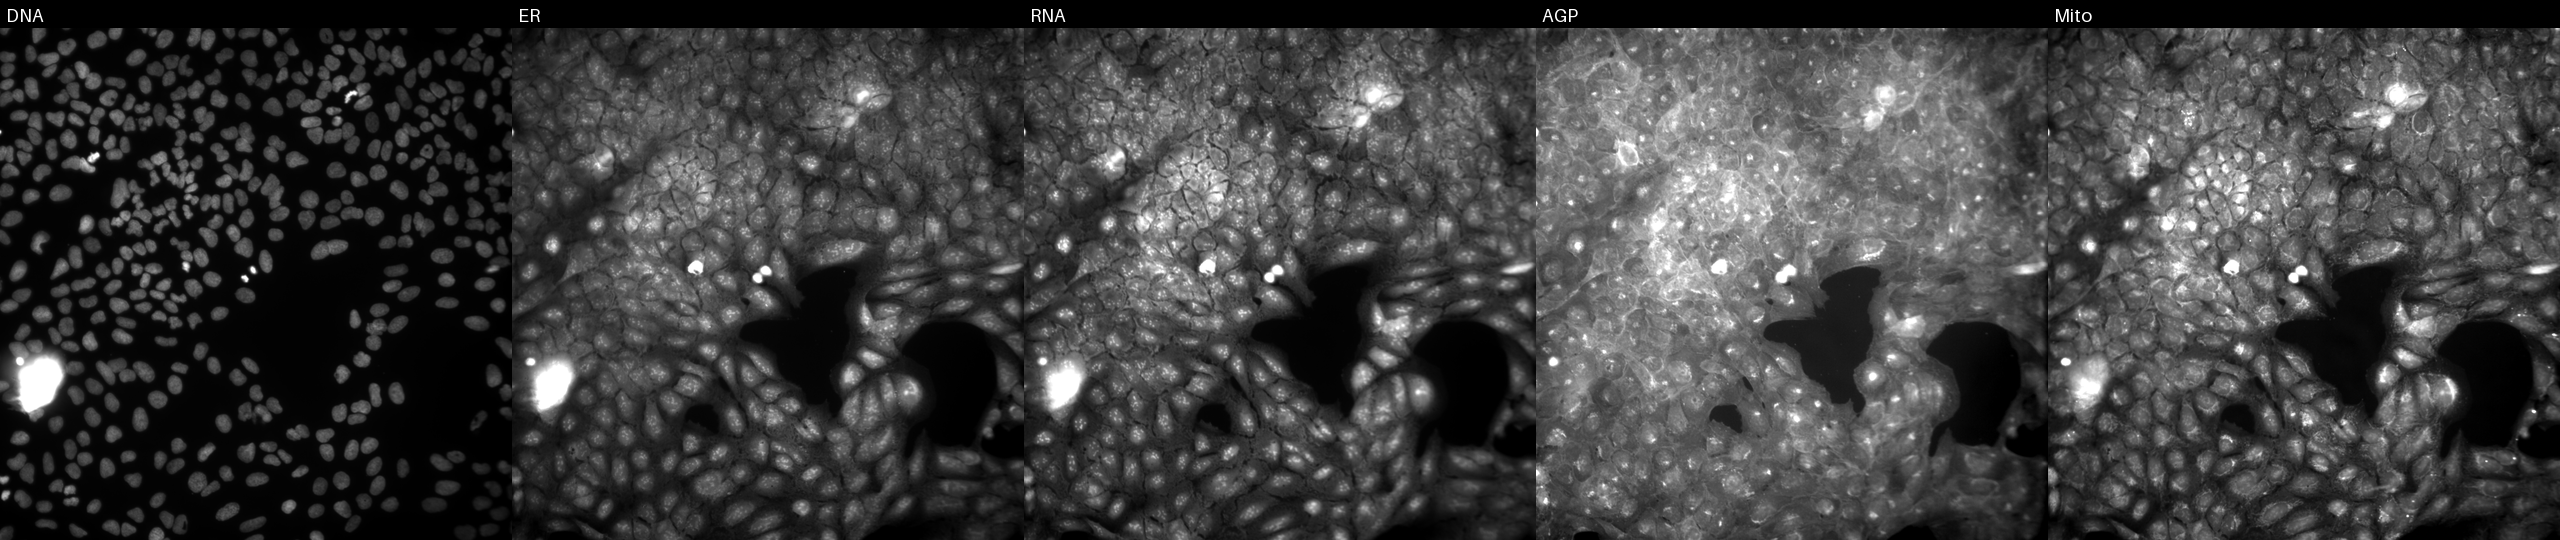
JUMP Cell Painting — COMPOUND plate. U2OS cells exposed to a small-molecule compound (InChIKey QZAUNBORRKKSHK-UHFFFAOYSA-N) (JUMP id JCP2022_076815). The five panels, left to right, show Hoechst 33342, concanavalin A, SYTO 14, phalloidin and WGA, MitoTracker.